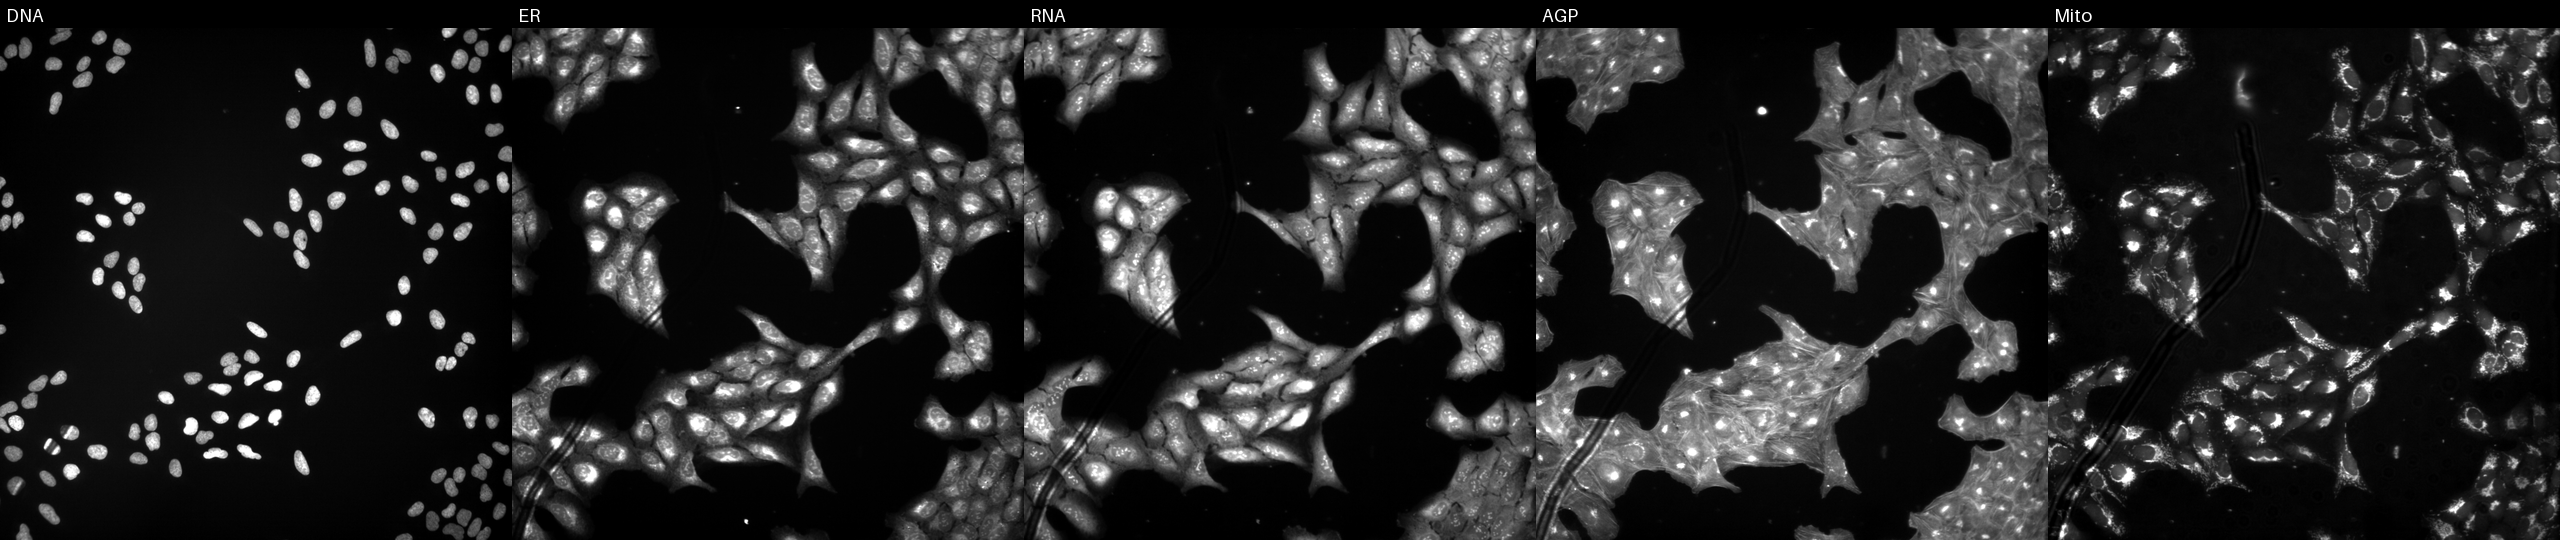
This image strip shows the five Cell Painting channels for a single field of U2OS cells treated with a small-molecule compound (InChIKey HJCZXDDDGNHRPS-UHFFFAOYSA-N). Panels show, left to right, DNA (nuclei); ER (endoplasmic reticulum); RNA (nucleoli and cytoplasmic RNA); AGP (actin cytoskeleton, Golgi, and plasma membrane); Mito (mitochondria).